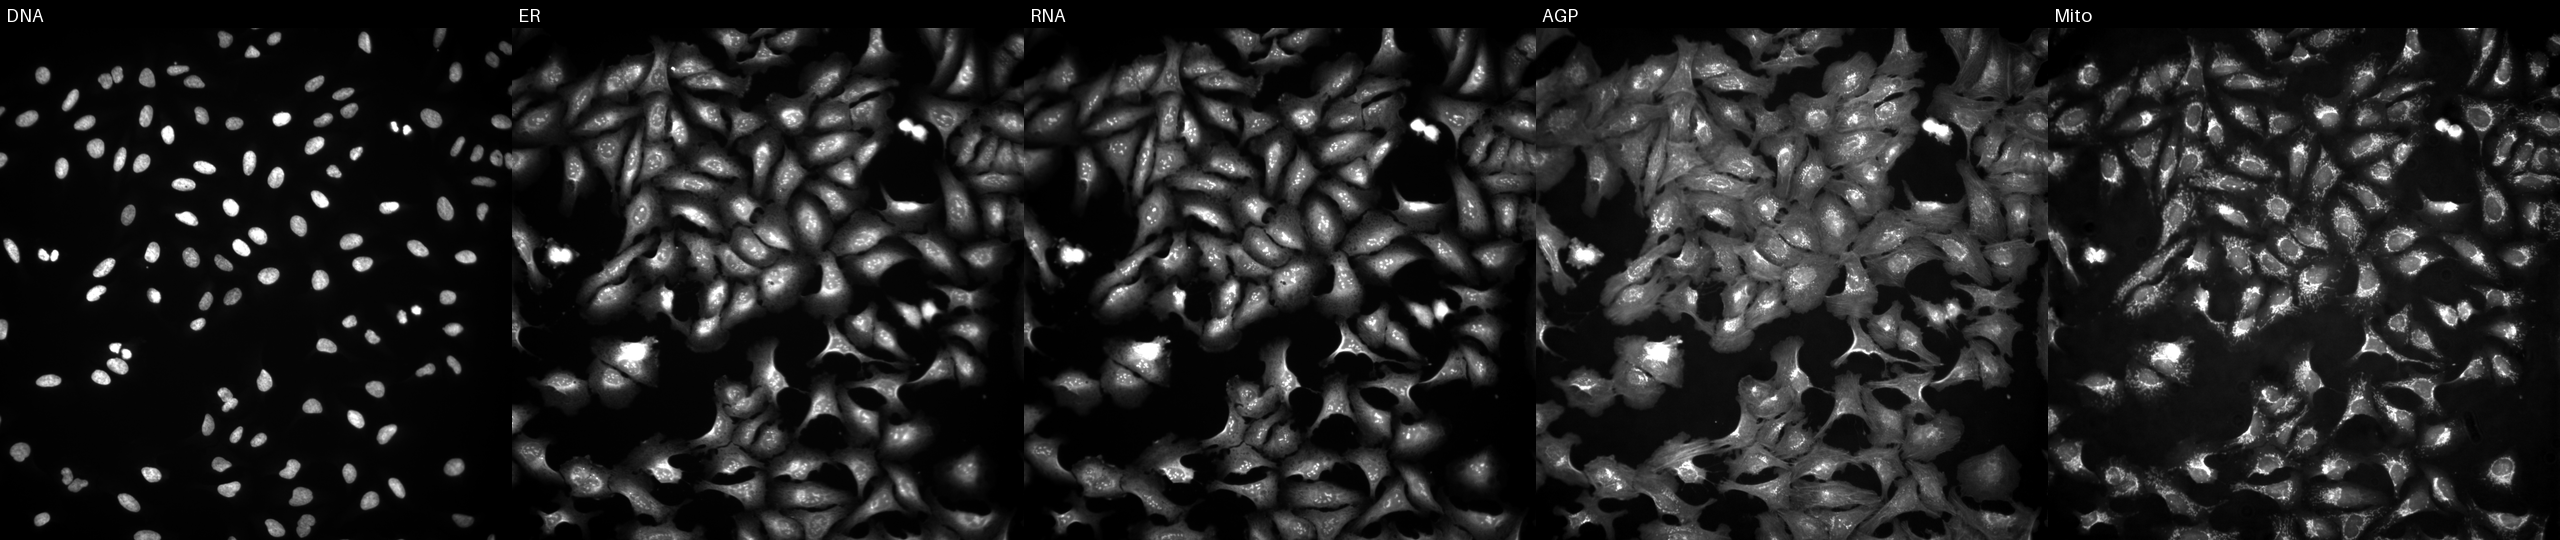
U2OS cells, Cell Painting assay, overexpressing FBXO38 via ORF transduction (JUMP id JCP2022_911857). The five panels, left to right, show DNA, ER, RNA, AGP, and Mito. Each panel is percentile-stretched 16-bit fluorescence.